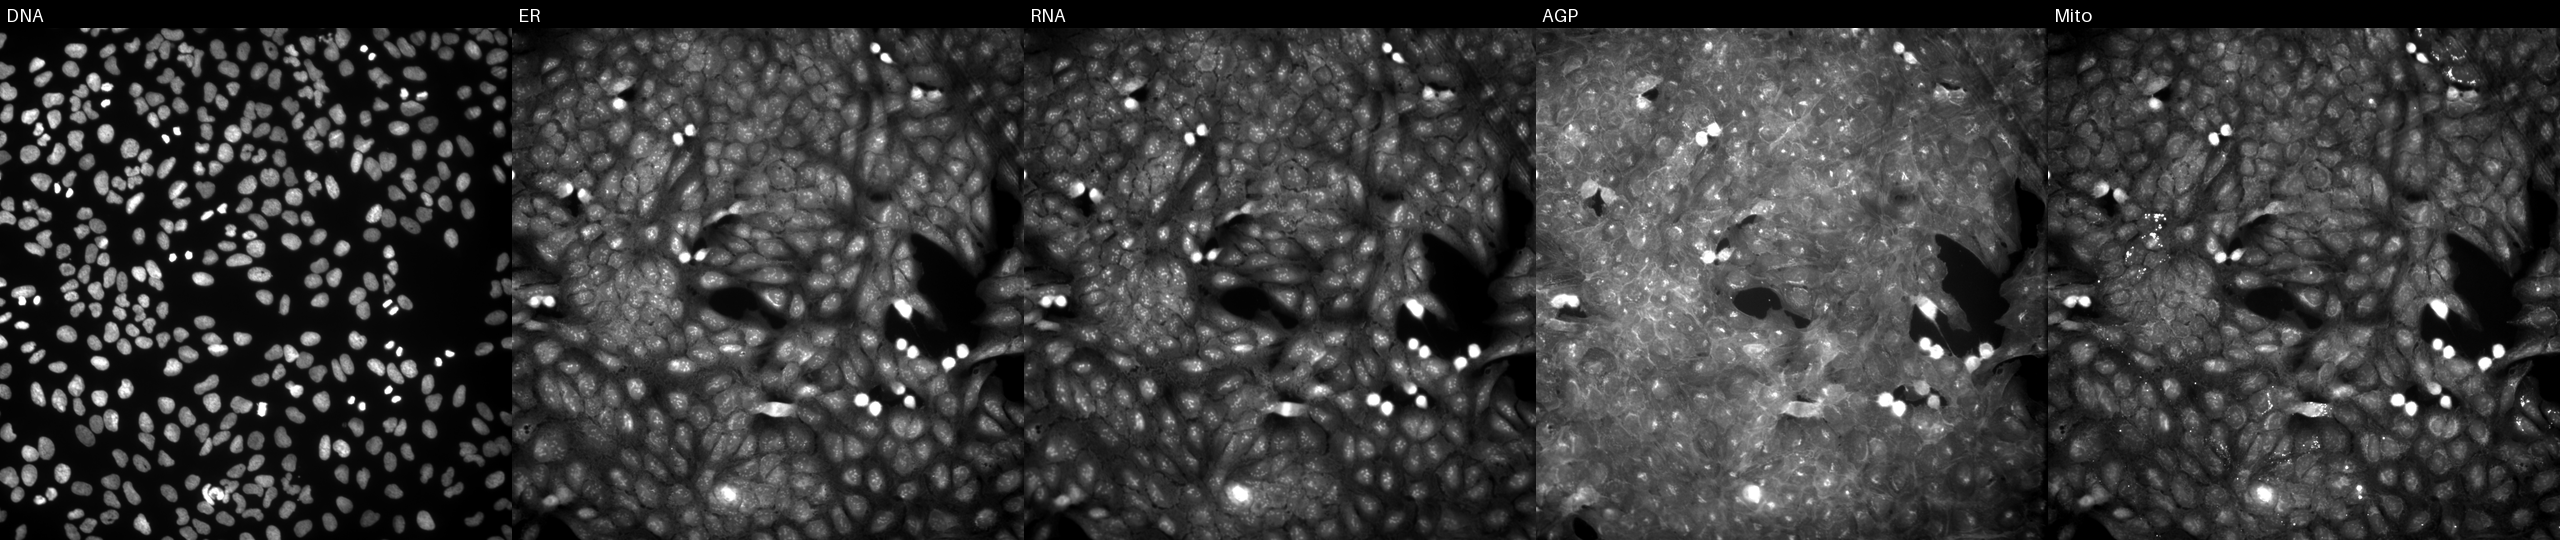
JUMP Cell Painting — COMPOUND plate. U2OS cells exposed to DMSO alone as a negative control. Panels show, left to right, DNA, ER, RNA, AGP, and Mito.